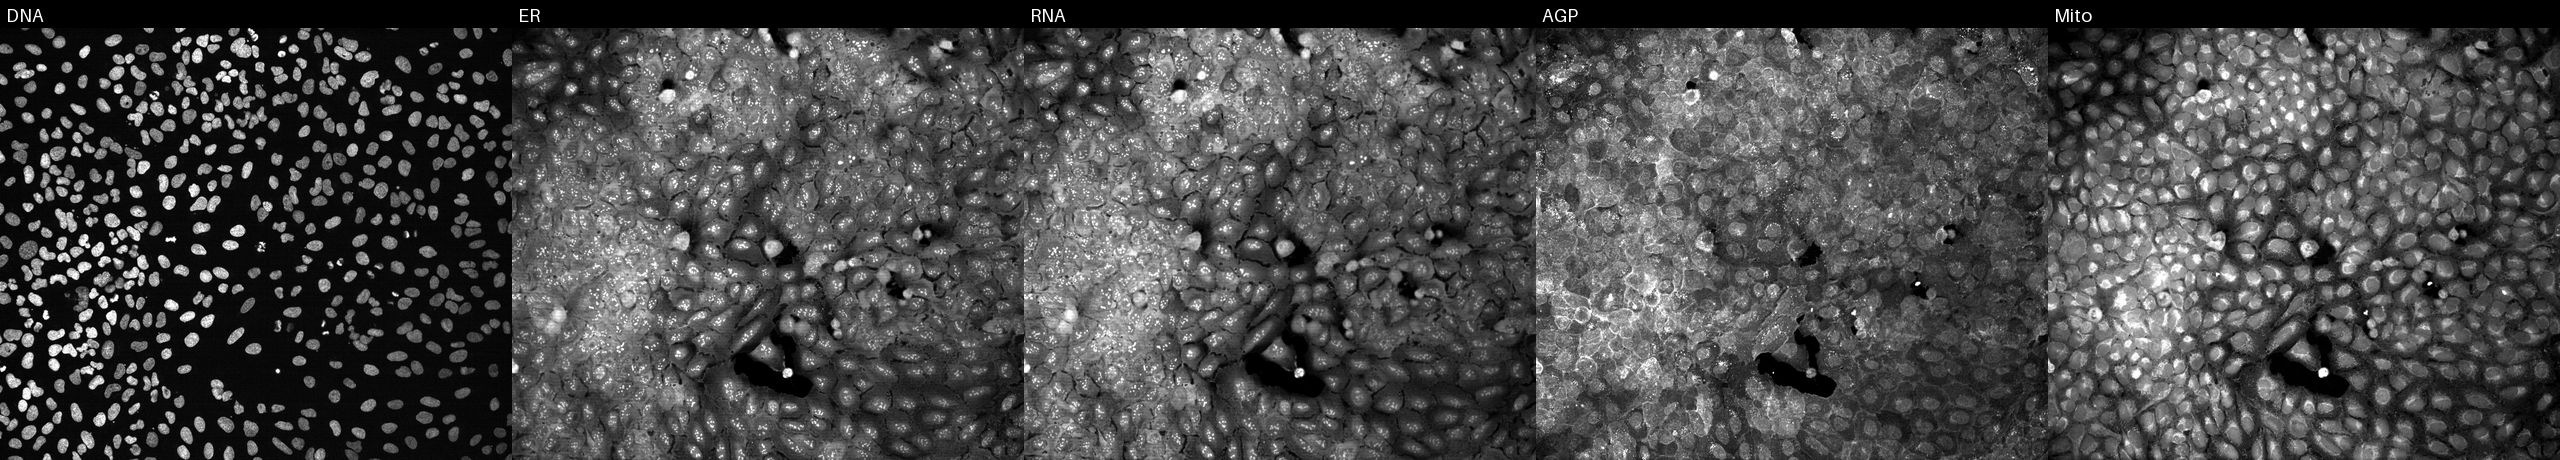
U2OS cells, Cell Painting assay, following CRISPR knockout of SDS. Panels show, left to right, DNA (nuclei); ER (endoplasmic reticulum); RNA (nucleoli and cytoplasmic RNA); AGP (actin cytoskeleton, Golgi, and plasma membrane); Mito (mitochondria). Each panel is percentile-stretched 16-bit fluorescence.